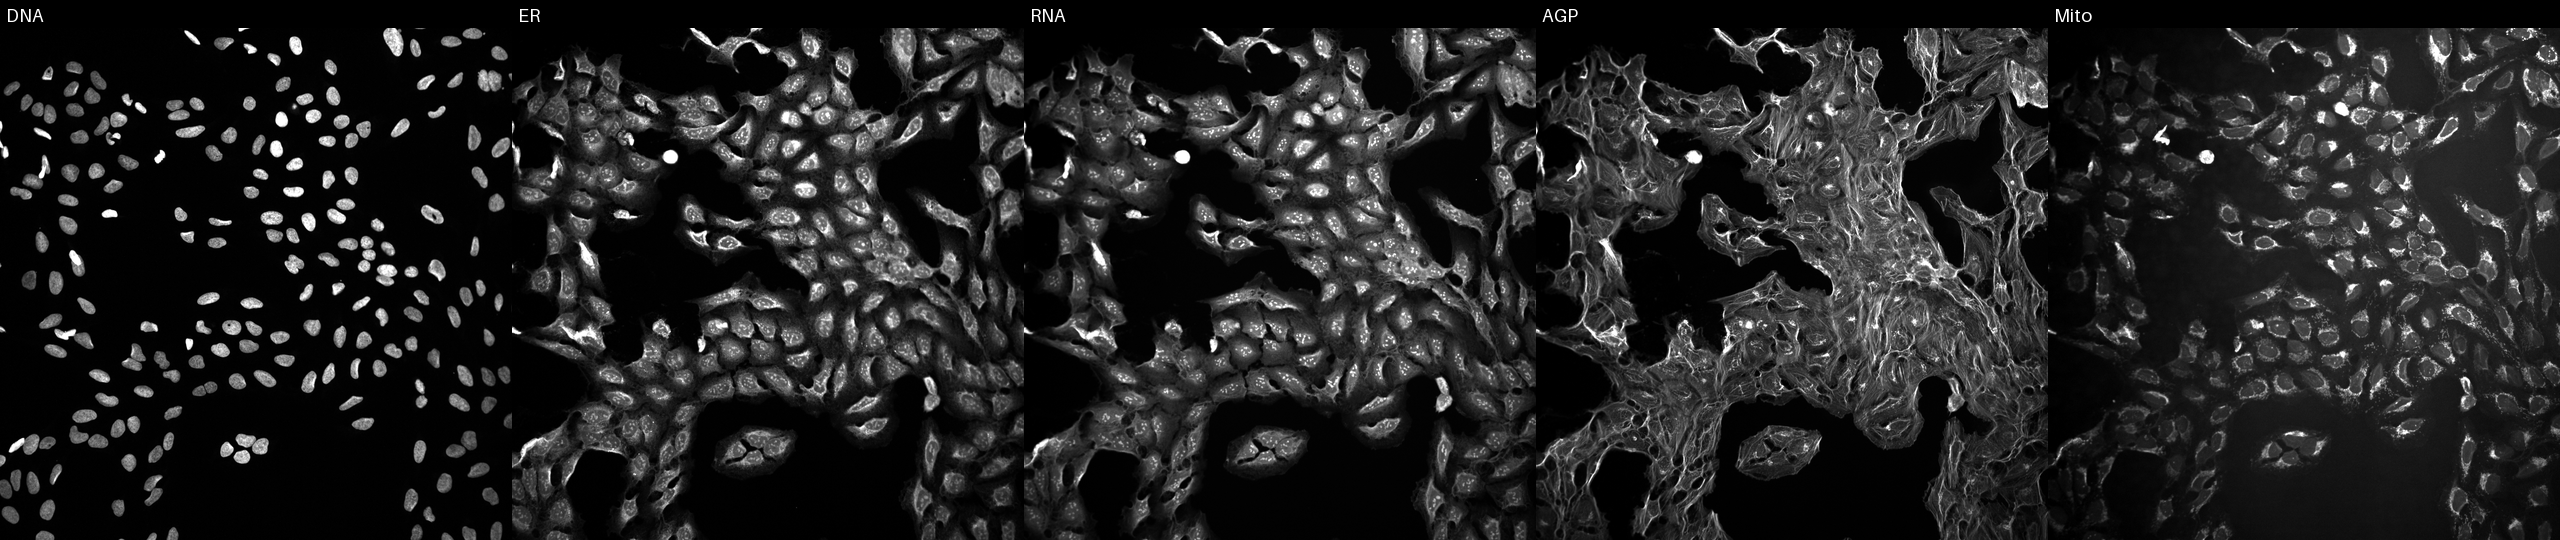
U2OS cells, Cell Painting assay, treated with a small-molecule compound (InChIKey JDVVGAQPNNXQDW-UHFFFAOYSA-N) [SMILES: OC1CN2CCC(O)C2C(O)C1O]. Panels show, left to right, DNA (nuclei); ER (endoplasmic reticulum); RNA (nucleoli and cytoplasmic RNA); AGP (actin cytoskeleton, Golgi, and plasma membrane); Mito (mitochondria). Each panel is percentile-stretched 16-bit fluorescence.